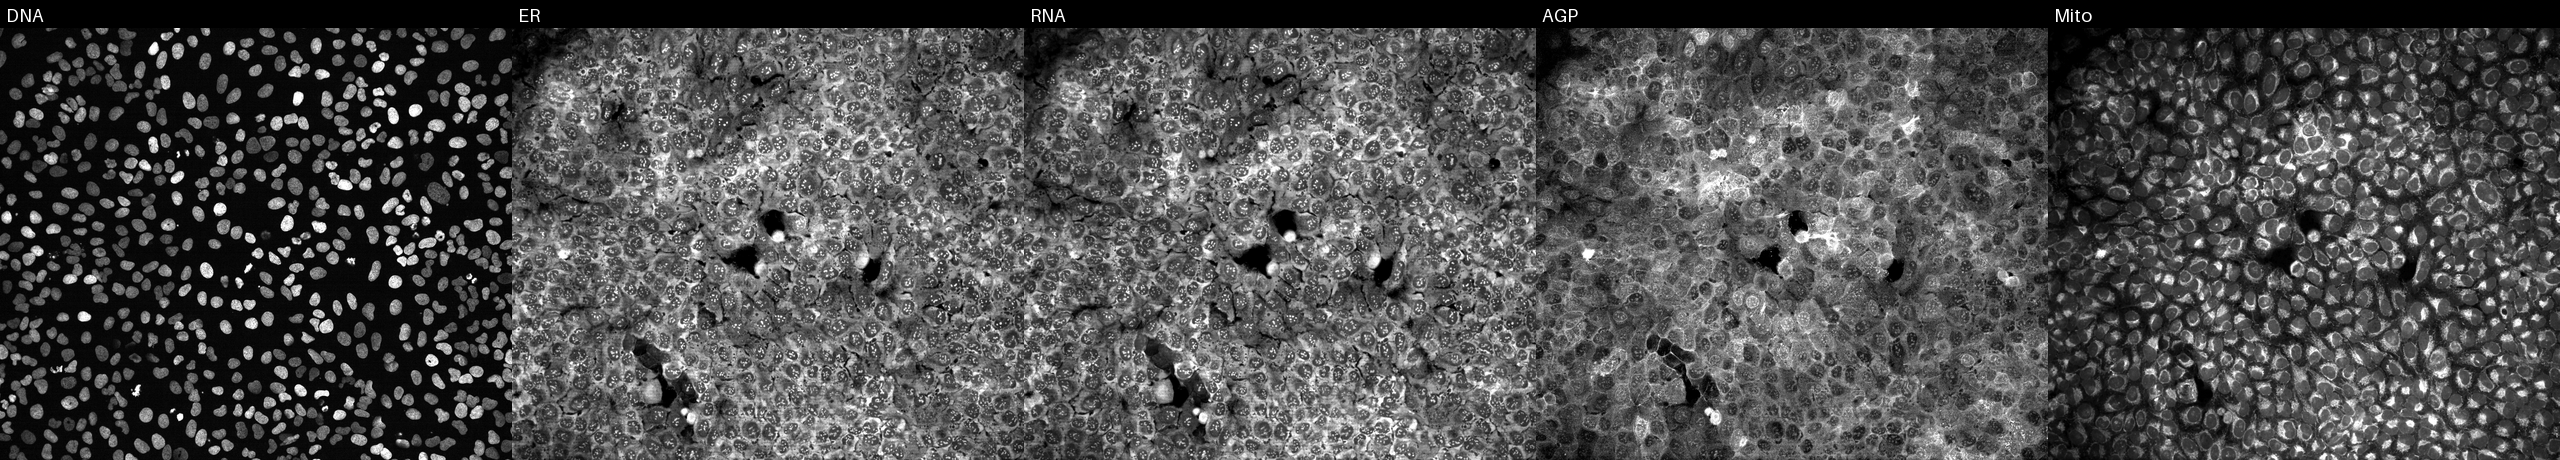
JUMP Cell Painting — CRISPR plate. U2OS cells with no CRISPR guide (negative control) (JUMP id JCP2022_800001). From left to right: DNA, ER, RNA, AGP, and Mito.